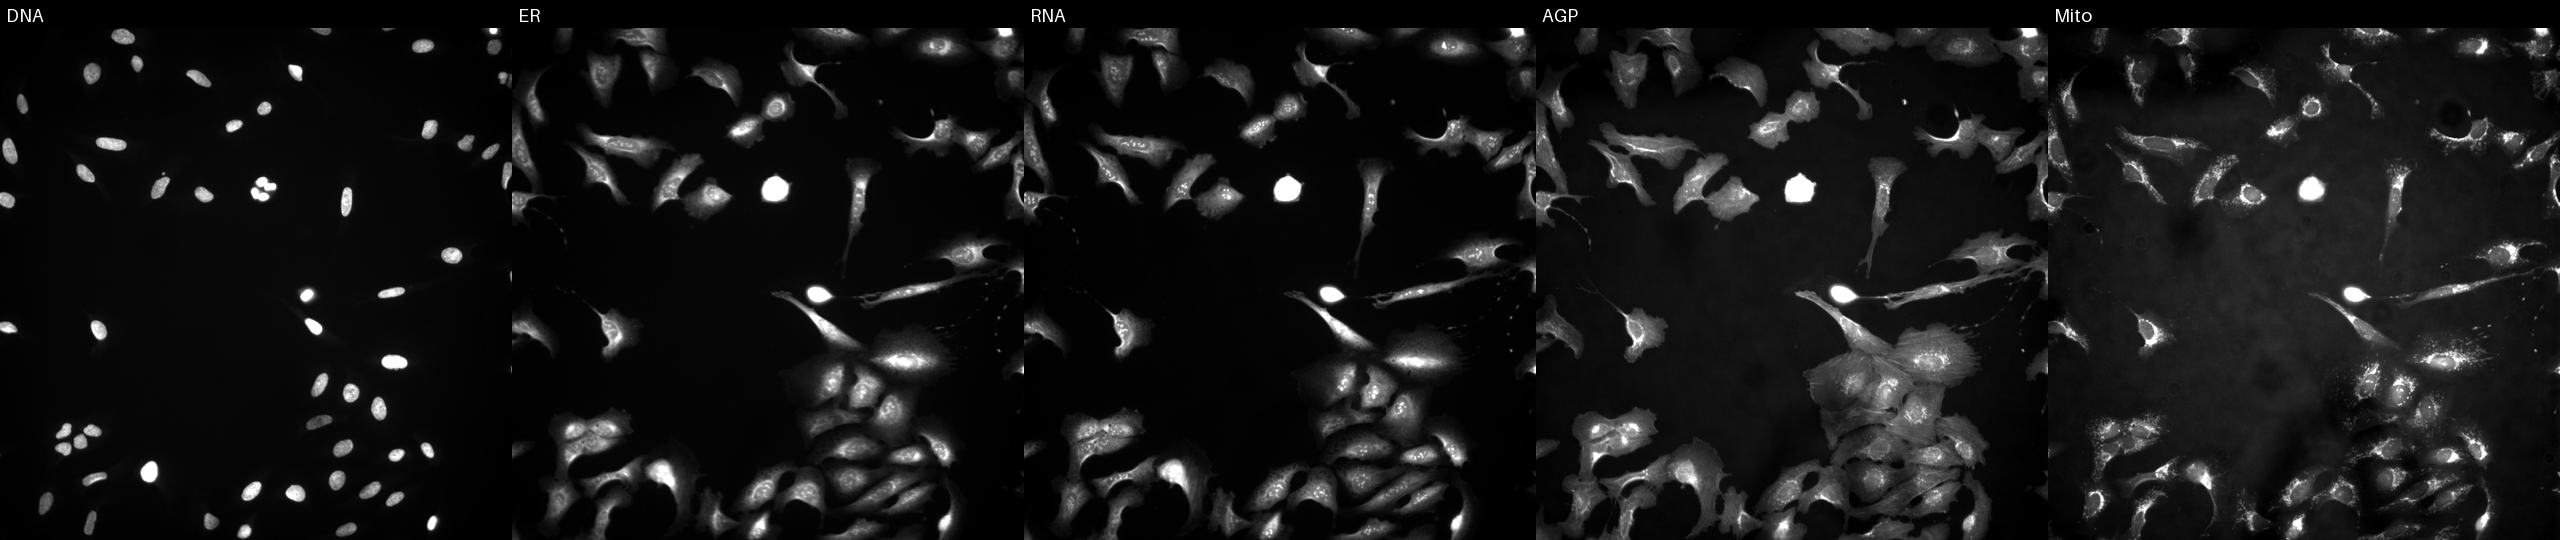
High-content fluorescence microscopy (Cell Painting). Cell line: U2OS. Perturbation: transduced with an ORF construct for LRRC20. Channels (left→right): DNA, ER, RNA, AGP, and Mito.